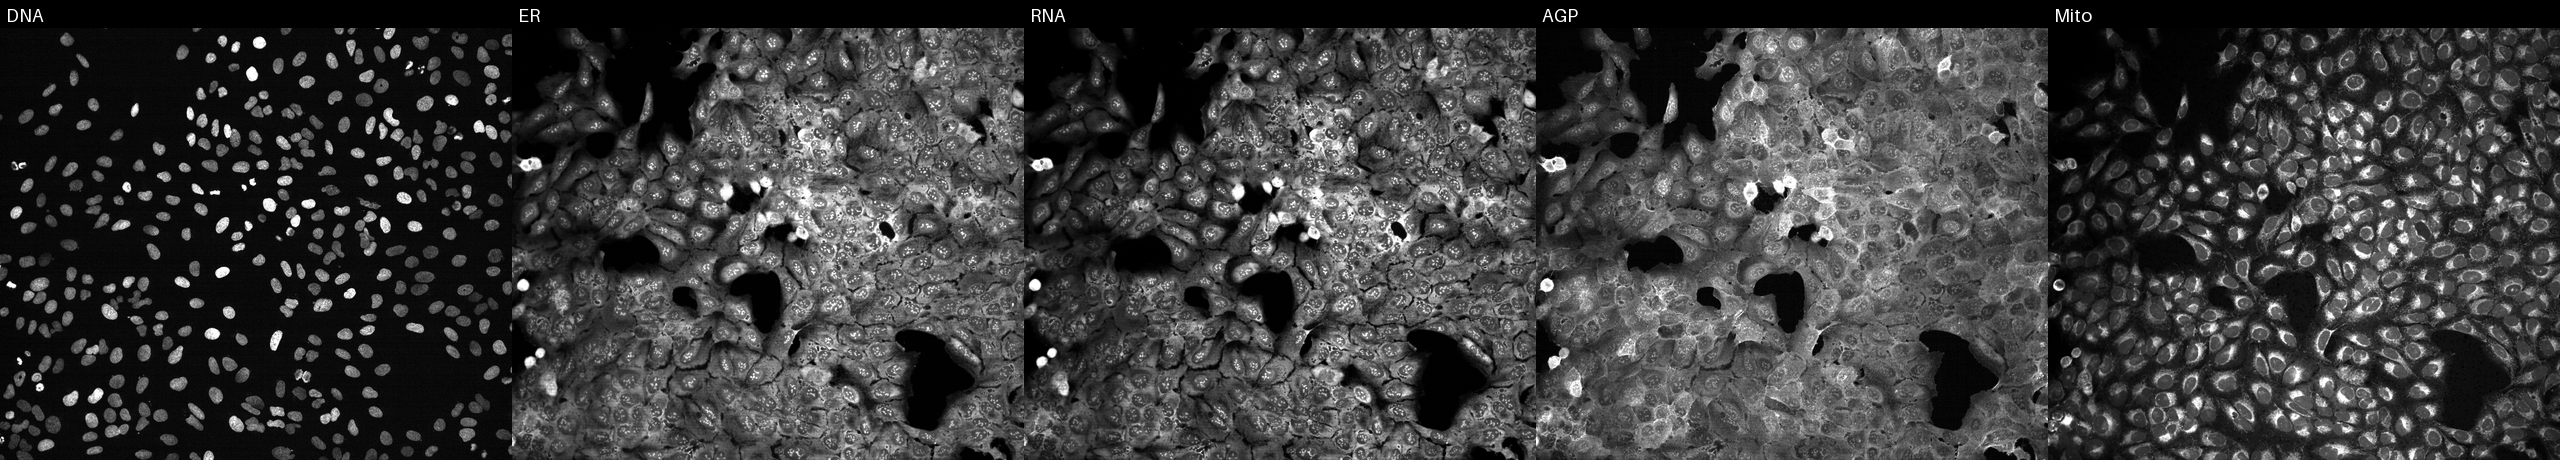
U2OS cells, Cell Painting assay, with BPI knocked out by CRISPR (JUMP id JCP2022_800915). Panels show, left to right, Hoechst 33342, concanavalin A, SYTO 14, phalloidin and WGA, MitoTracker. Each panel is percentile-stretched 16-bit fluorescence. Source 13, plate CP-CC9-R3-02, well D21.